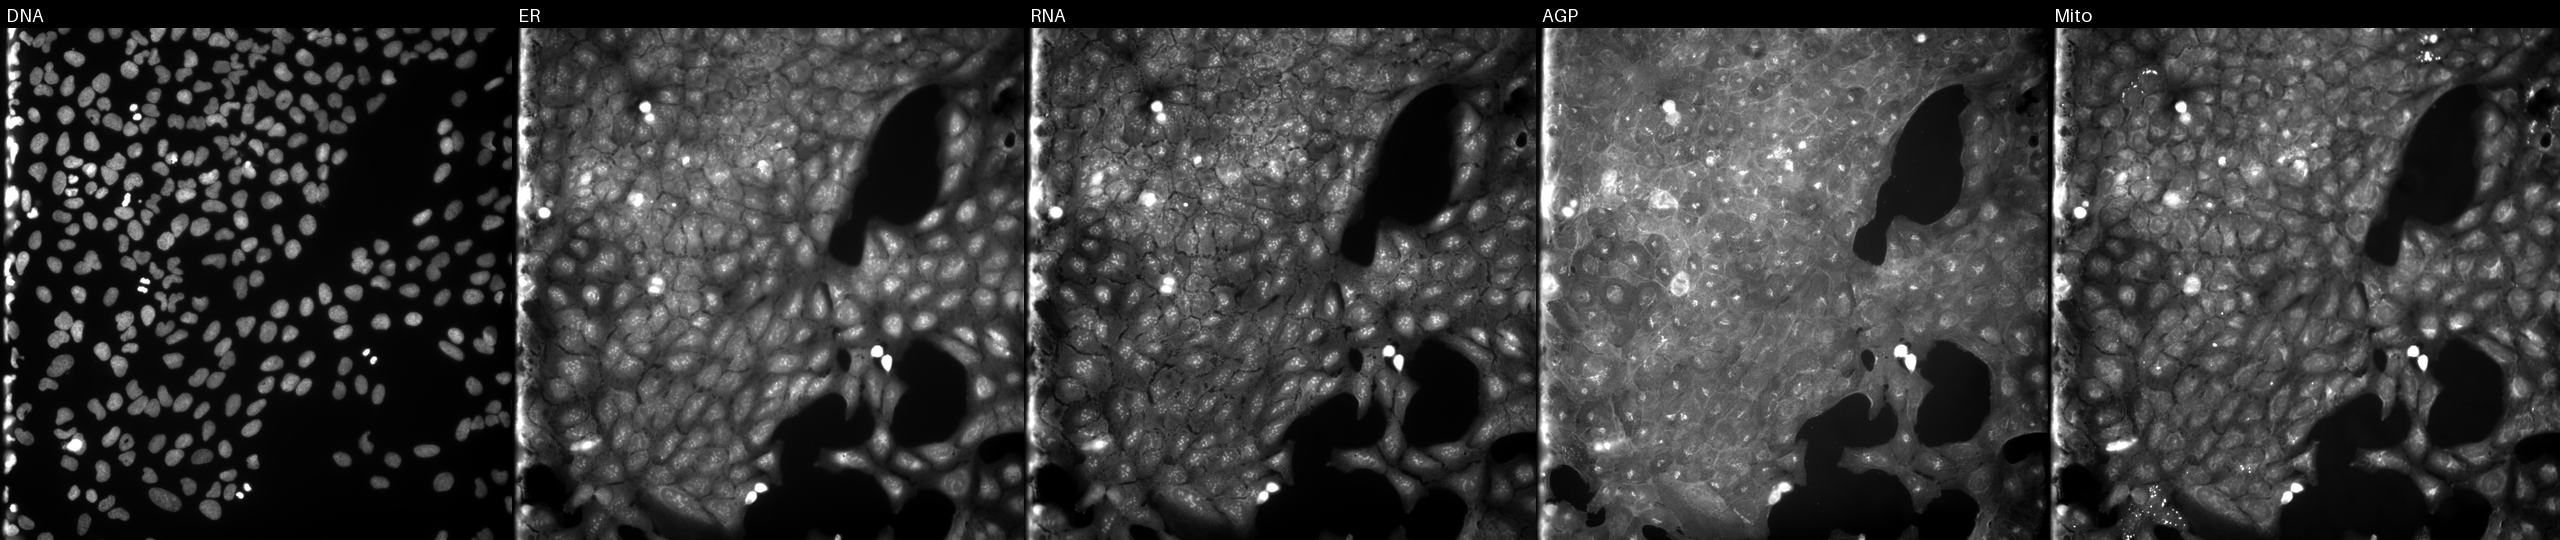
High-content fluorescence microscopy (Cell Painting). Cell line: U2OS. Perturbation: perturbed with a small-molecule compound. From left to right: Hoechst 33342, concanavalin A, SYTO 14, phalloidin and WGA, MitoTracker. Source 9, plate GR00003381, well M12.